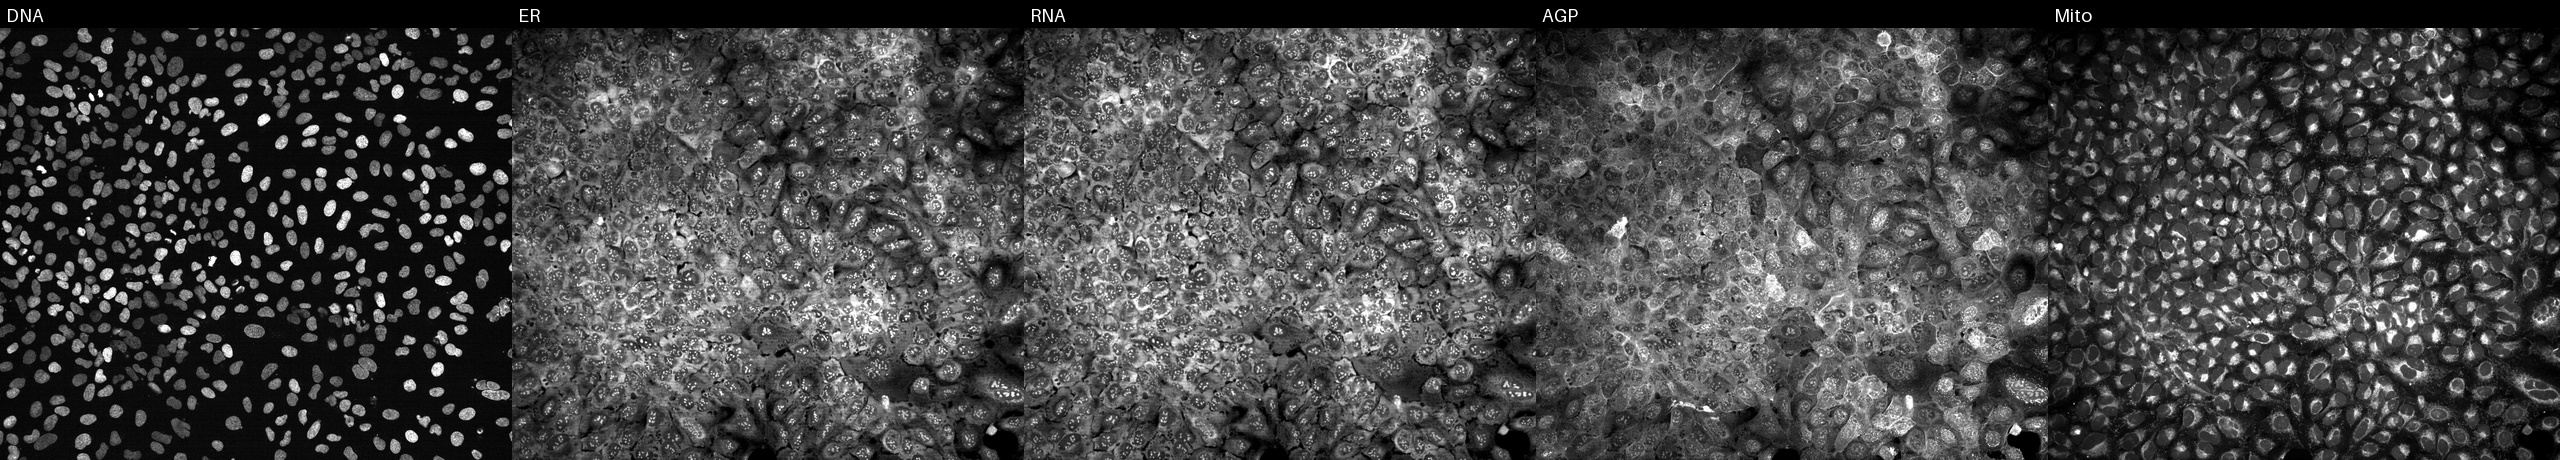
Five-channel Cell Painting image of U2OS cells following CRISPR knockout of CPOX (JUMP id JCP2022_801480). From left to right: DNA (nuclei); ER (endoplasmic reticulum); RNA (nucleoli and cytoplasmic RNA); AGP (actin cytoskeleton, Golgi, and plasma membrane); Mito (mitochondria).